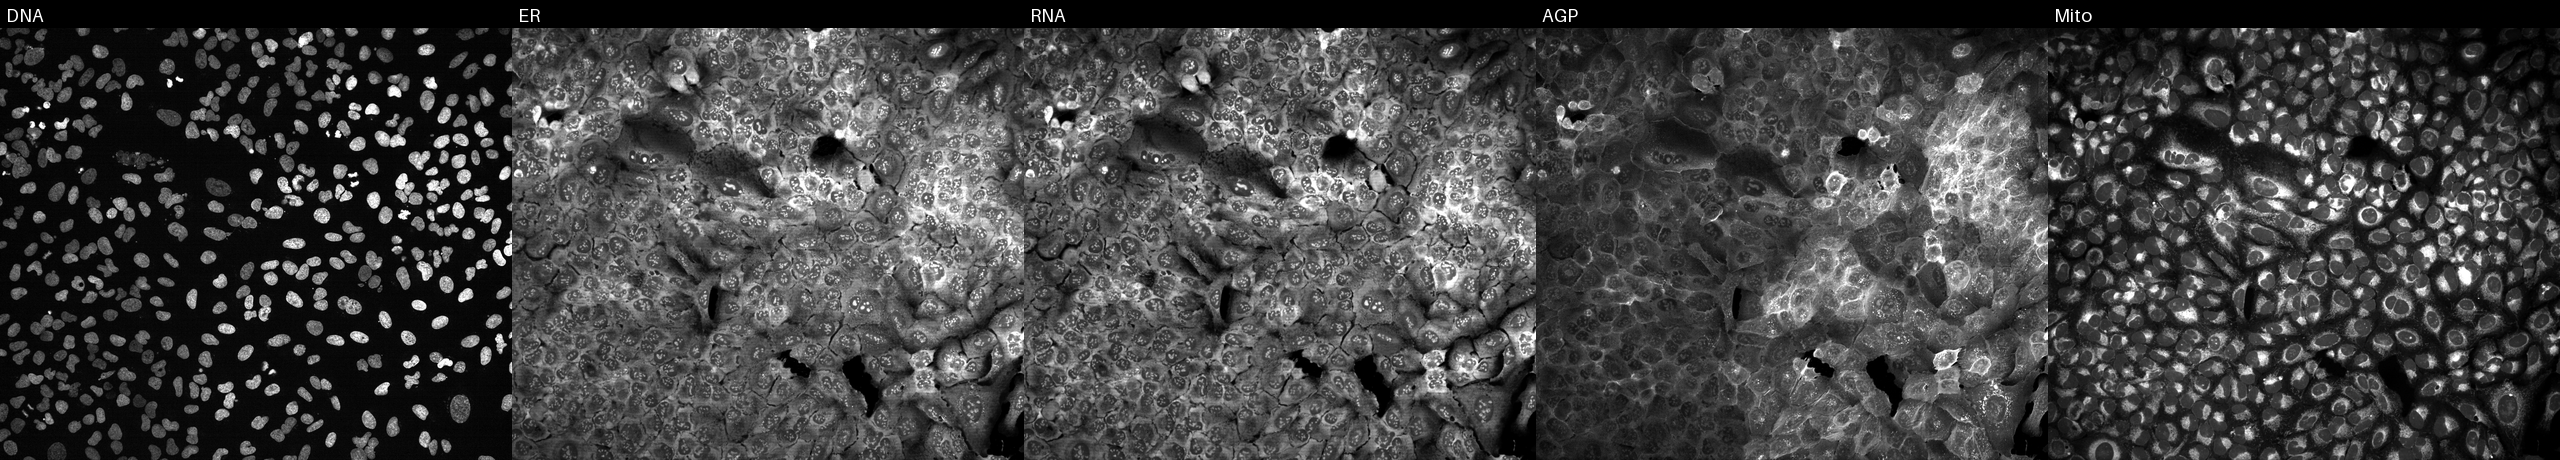
U2OS cells, Cell Painting assay, following CRISPR knockout of KLK13 (JUMP id JCP2022_803722). The five panels, left to right, show Hoechst 33342, concanavalin A, SYTO 14, phalloidin and WGA, MitoTracker. Each panel is percentile-stretched 16-bit fluorescence.